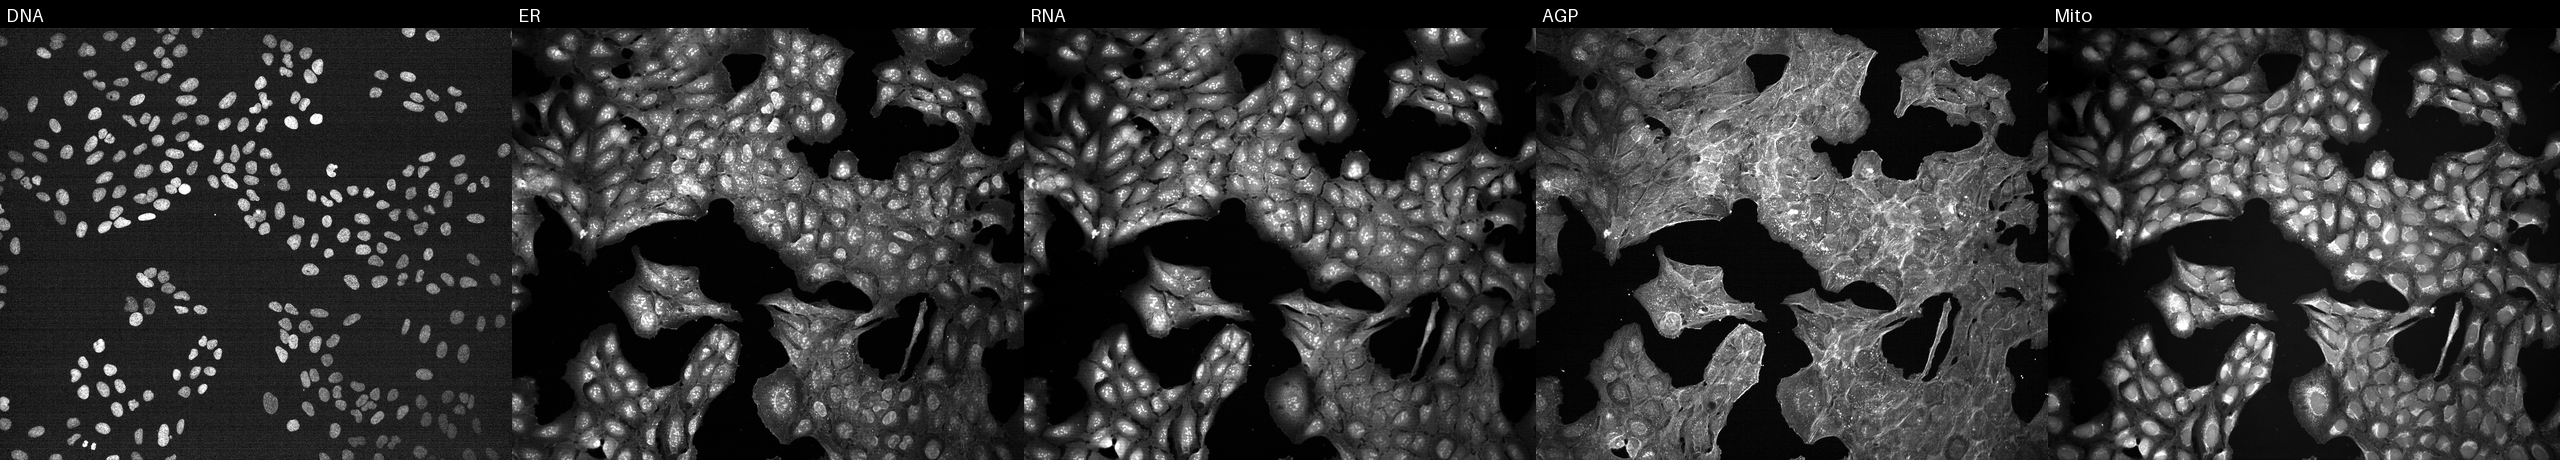
Channels (left→right): DNA, ER, RNA, AGP, and Mito. U2OS osteosarcoma cells treated with a small-molecule compound (InChIKey NLSSUSRERAMBTA-UHFFFAOYSA-N) [SMILES: O=C(Nc1ccc(N2CCC(C(=O)N3CCOCC3)CC2)cc1)c1cnc(Oc2ccccc2)nc1] (JUMP id JCP2022_059825). Cell Painting assay, JUMP-CP dataset.